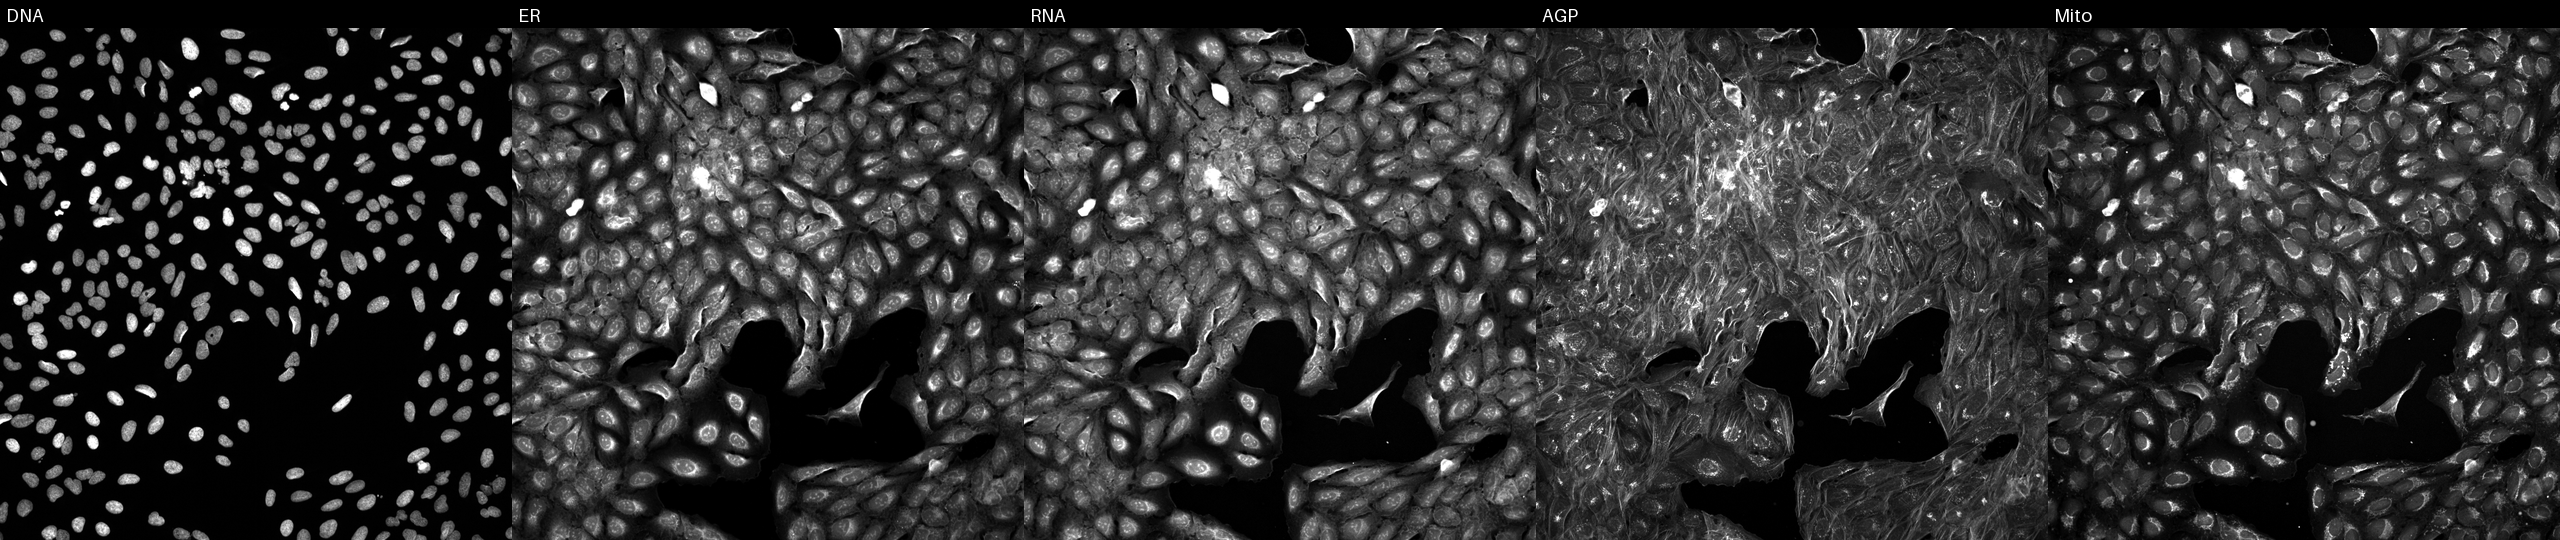
High-content fluorescence microscopy (Cell Painting). Cell line: U2OS. Perturbation: exposed to a small-molecule compound (InChIKey PDMUGYOXRHVNMO-UHFFFAOYSA-N) (JUMP id JCP2022_067886). Channels (left→right): DNA, ER, RNA, AGP, and Mito.